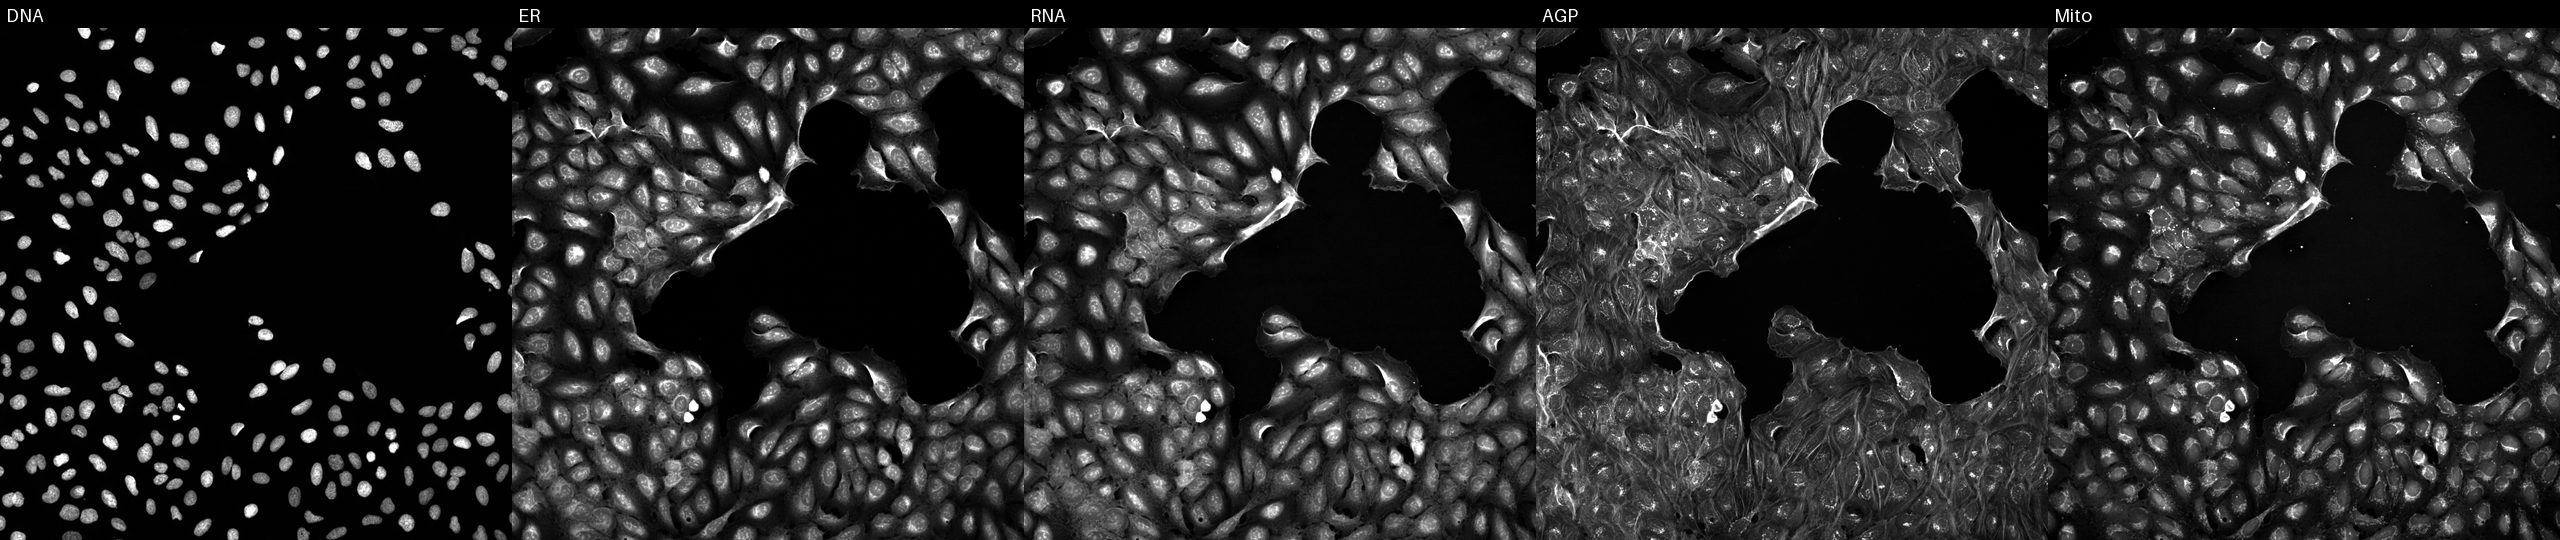
JUMP Cell Painting — TARGET2 plate. U2OS cells perturbed with a small-molecule compound (JUMP id JCP2022_010382). The five panels, left to right, show DNA (nuclei); ER (endoplasmic reticulum); RNA (nucleoli and cytoplasmic RNA); AGP (actin cytoskeleton, Golgi, and plasma membrane); Mito (mitochondria). Source 5, plate ACPJUM051, well B17.